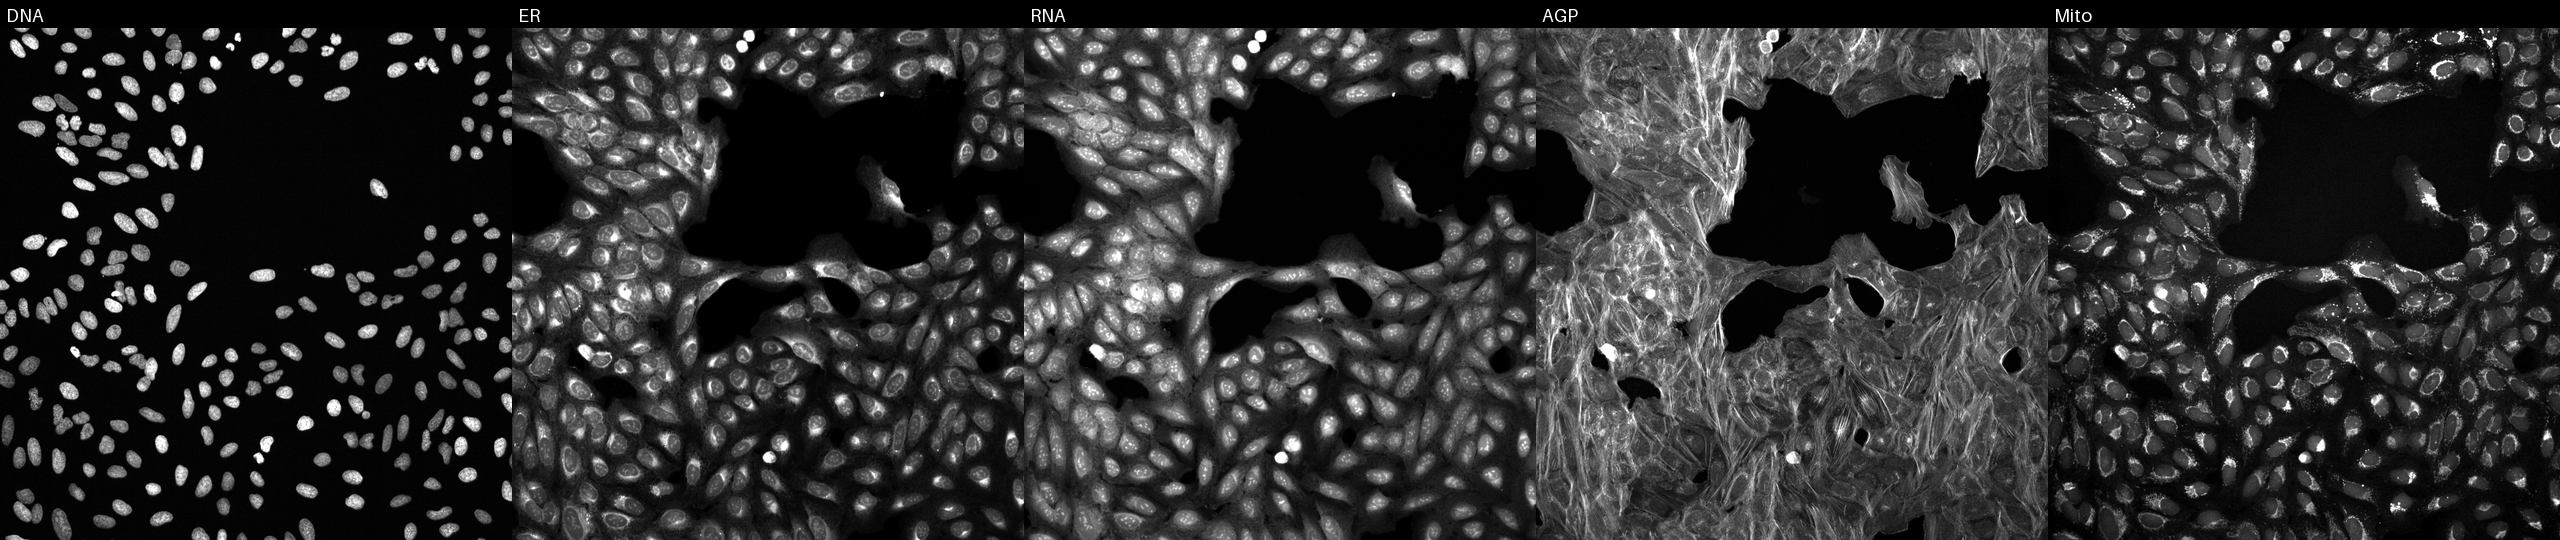
High-content fluorescence microscopy (Cell Painting). Cell line: U2OS. Perturbation: treated with a small-molecule compound (InChIKey XJXVMXWOUHYDBB-UHFFFAOYSA-N) [SMILES: CC(Nc1cccc(NS(C)(=O)=O)c1)C(=O)N1c2ccccc2CC1C] (JUMP id JCP2022_104134). Channels (left→right): DNA (nuclei); ER (endoplasmic reticulum); RNA (nucleoli and cytoplasmic RNA); AGP (actin cytoskeleton, Golgi, and plasma membrane); Mito (mitochondria).